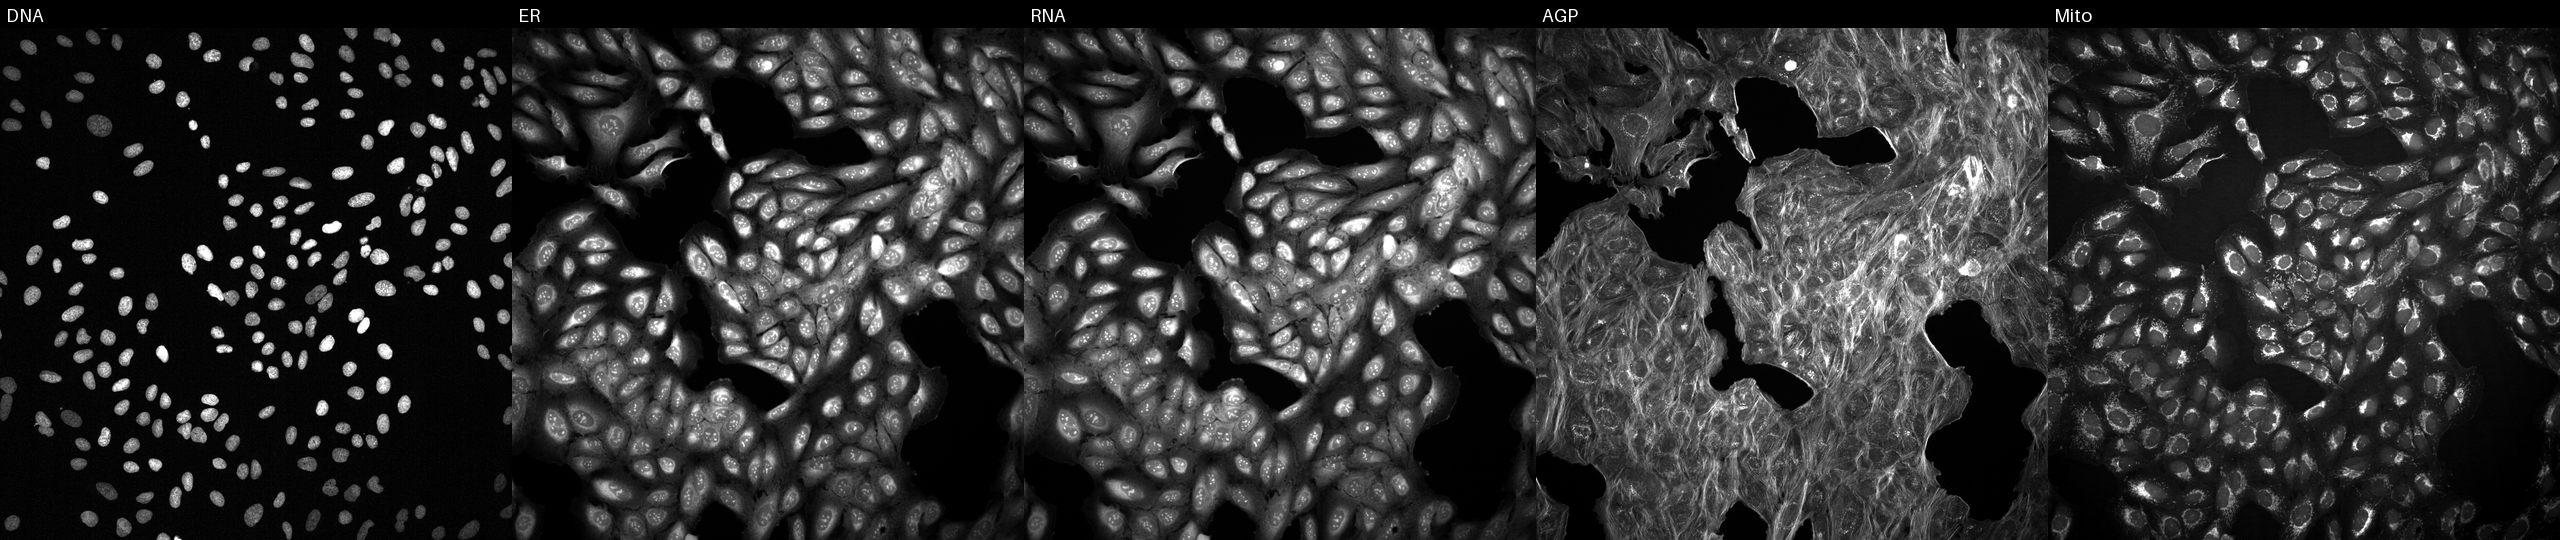
Five-channel Cell Painting image of U2OS cells with an unidentified perturbation (not annotated in JUMP metadata). The five panels, left to right, show Hoechst 33342, concanavalin A, SYTO 14, phalloidin and WGA, MitoTracker.